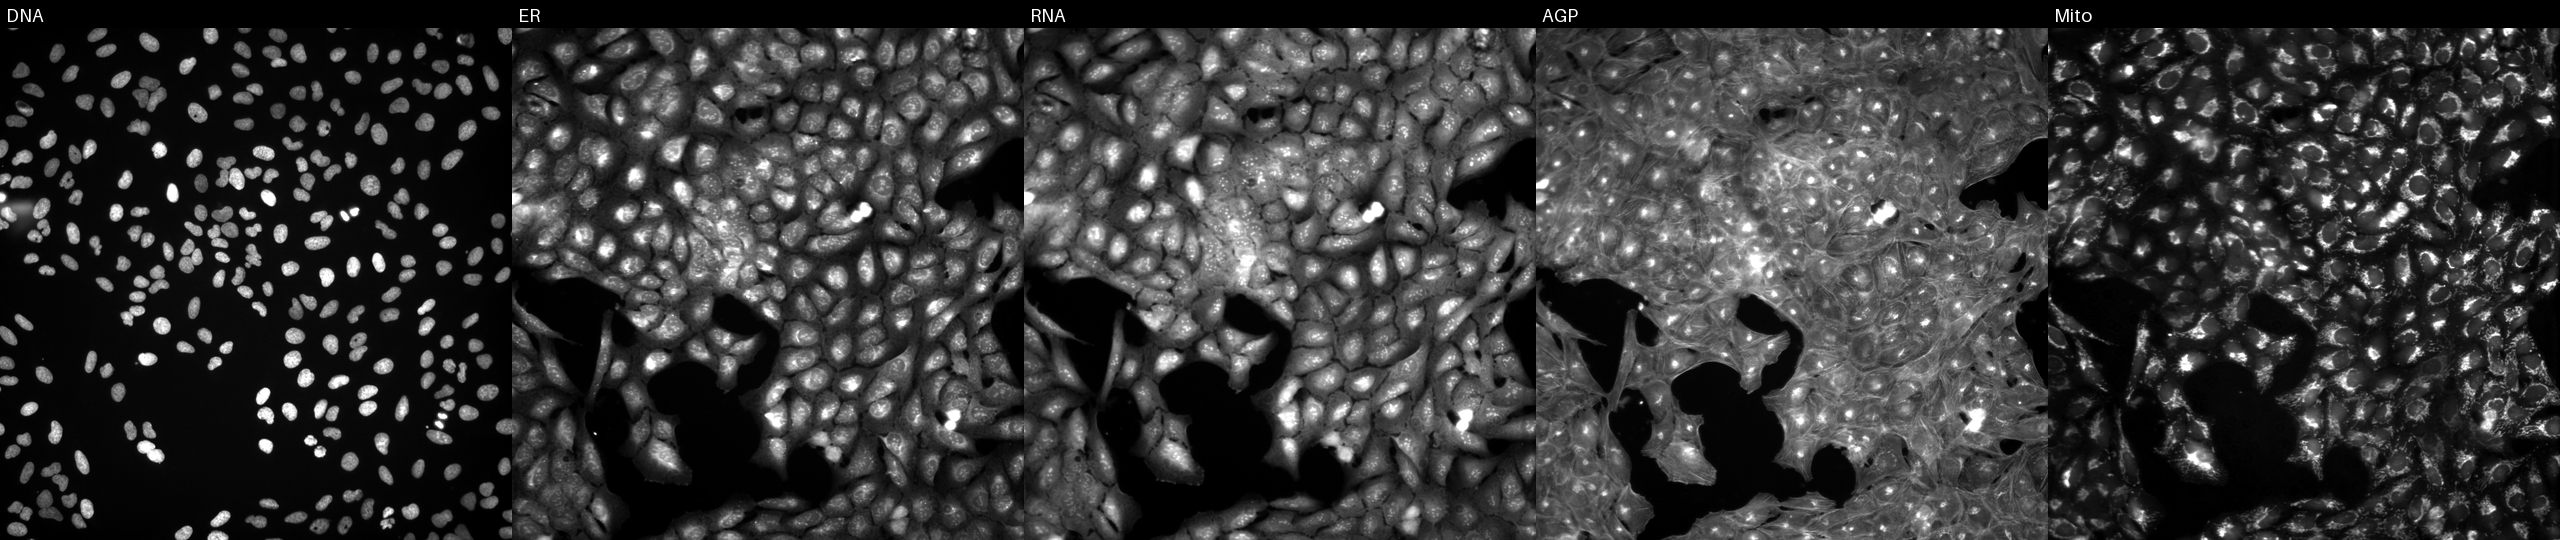
From left to right: DNA, ER, RNA, AGP, and Mito. U2OS osteosarcoma cells treated with a small-molecule compound [SMILES: O=C(O)c1cc(N=Nc2ccc(S(=O)(=O)N=c3cccc[nH]3)cc2)ccc1O] (JUMP id JCP2022_058046). Cell Painting assay, JUMP-CP dataset. Source 3, plate JCPQC053, well C04.